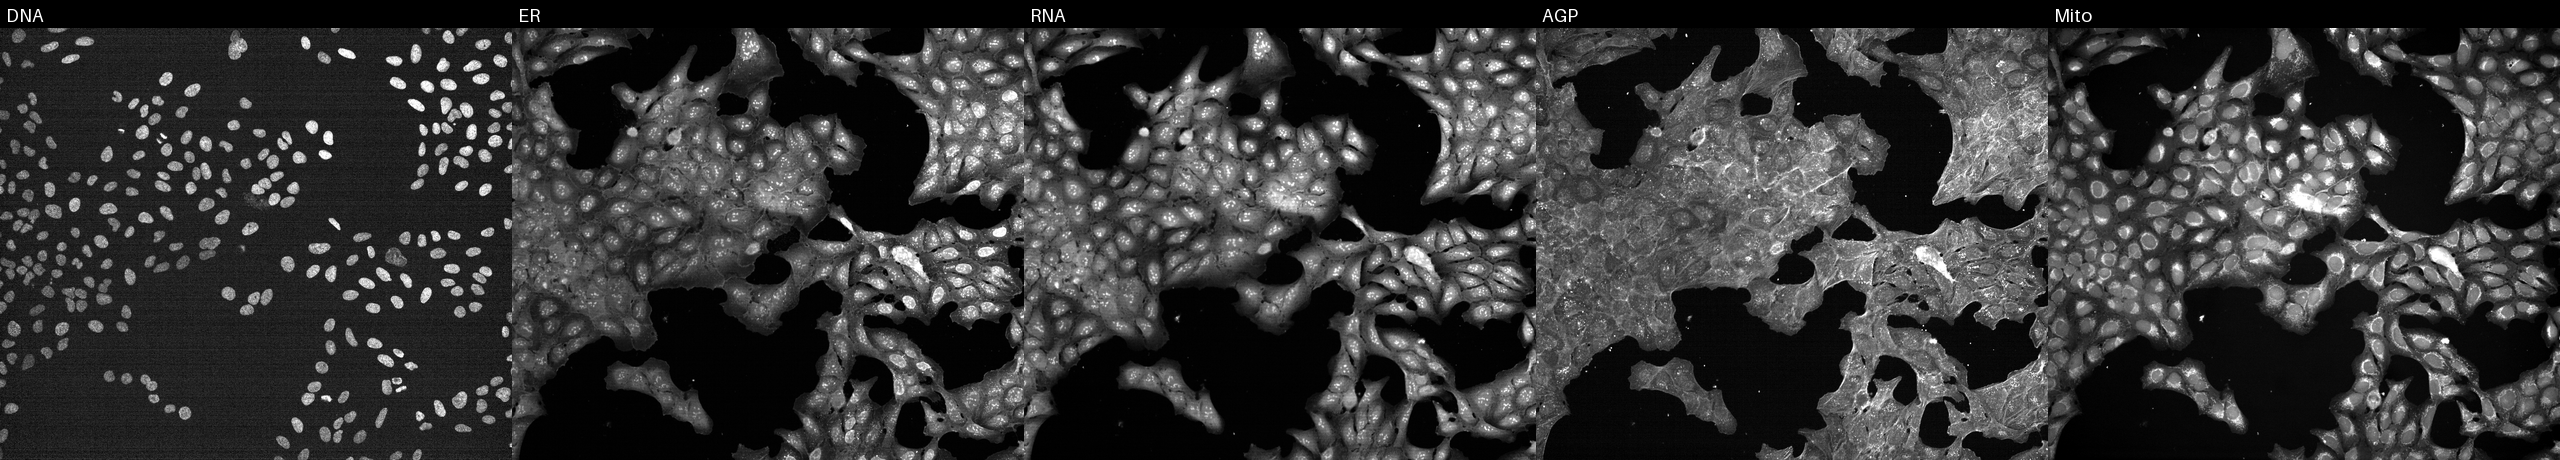
The five panels, left to right, show DNA, ER, RNA, AGP, and Mito. U2OS osteosarcoma cells treated with a small-molecule compound (JUMP id JCP2022_097564). Cell Painting assay, JUMP-CP dataset. Source 7, plate CP1-SC1-25, well M06.